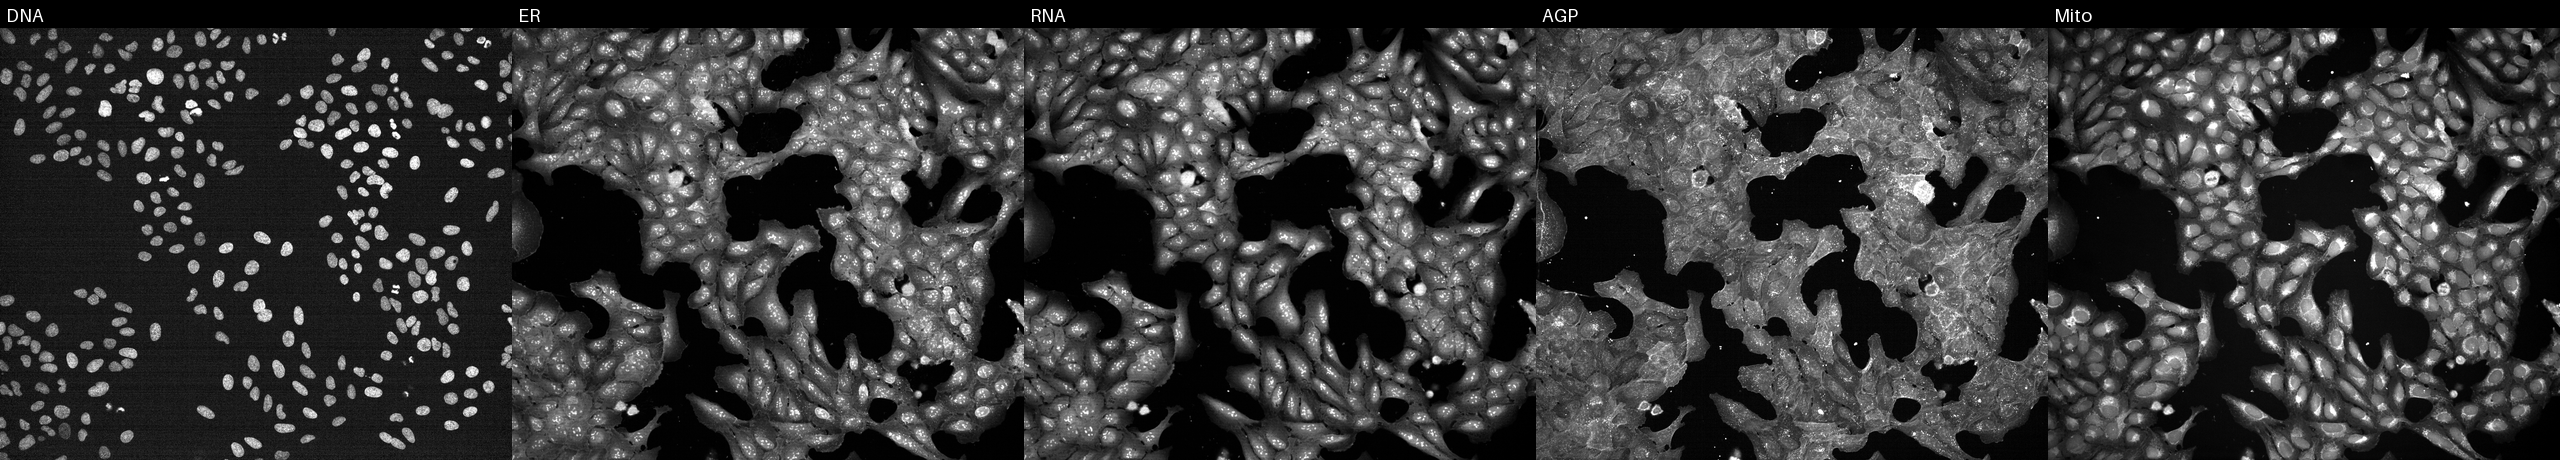
JUMP Cell Painting — TARGET2 plate. U2OS cells exposed to DMSO alone as a negative control. Channels (left→right): DNA (nuclei); ER (endoplasmic reticulum); RNA (nucleoli and cytoplasmic RNA); AGP (actin cytoskeleton, Golgi, and plasma membrane); Mito (mitochondria).